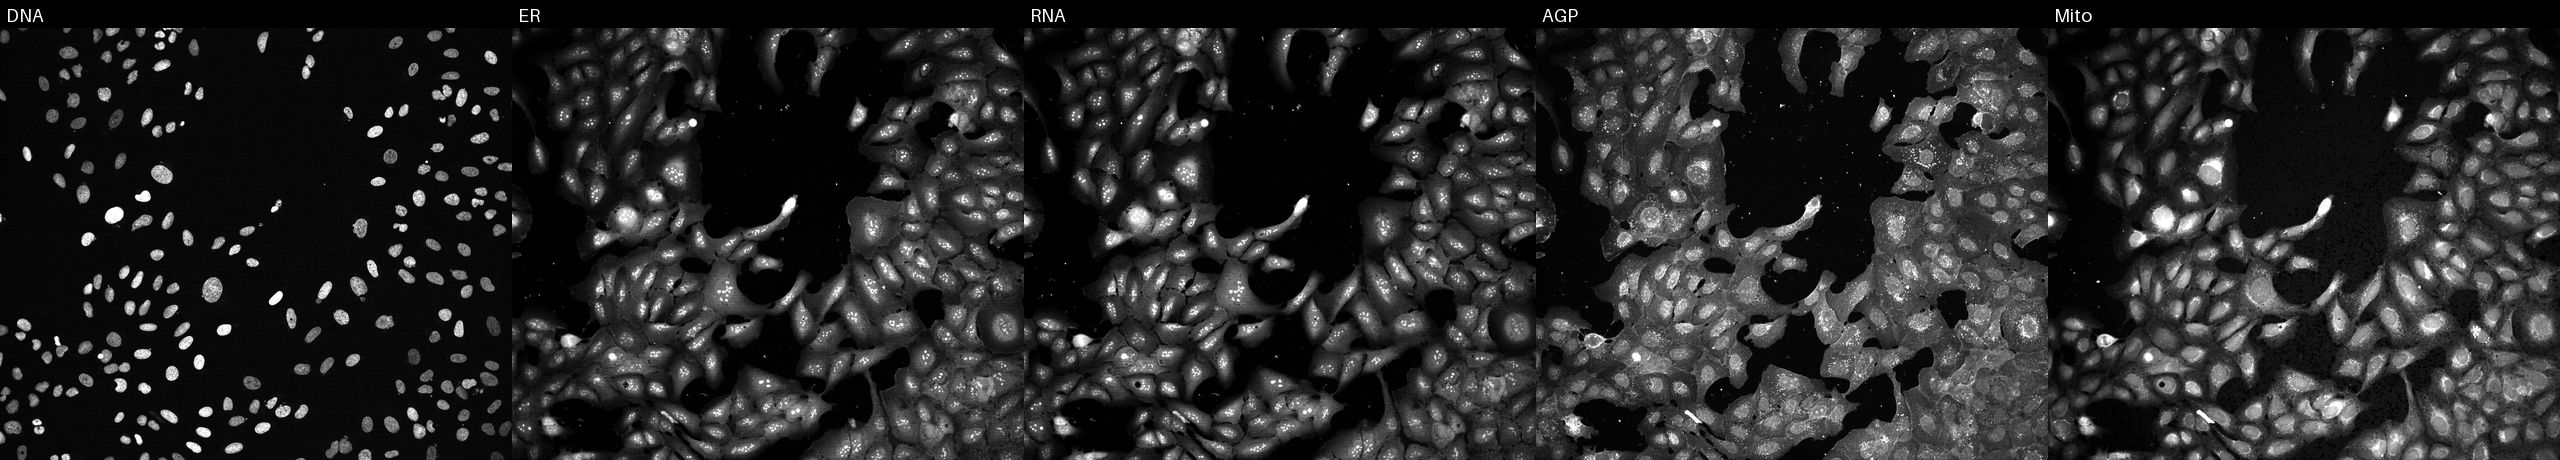
U2OS cells, Cell Painting assay, following CRISPR knockout of PGLYRP3. From left to right: DNA (nuclei); ER (endoplasmic reticulum); RNA (nucleoli and cytoplasmic RNA); AGP (actin cytoskeleton, Golgi, and plasma membrane); Mito (mitochondria). Each panel is percentile-stretched 16-bit fluorescence. Source 13, plate CP-CC9-R1-01, well B21.